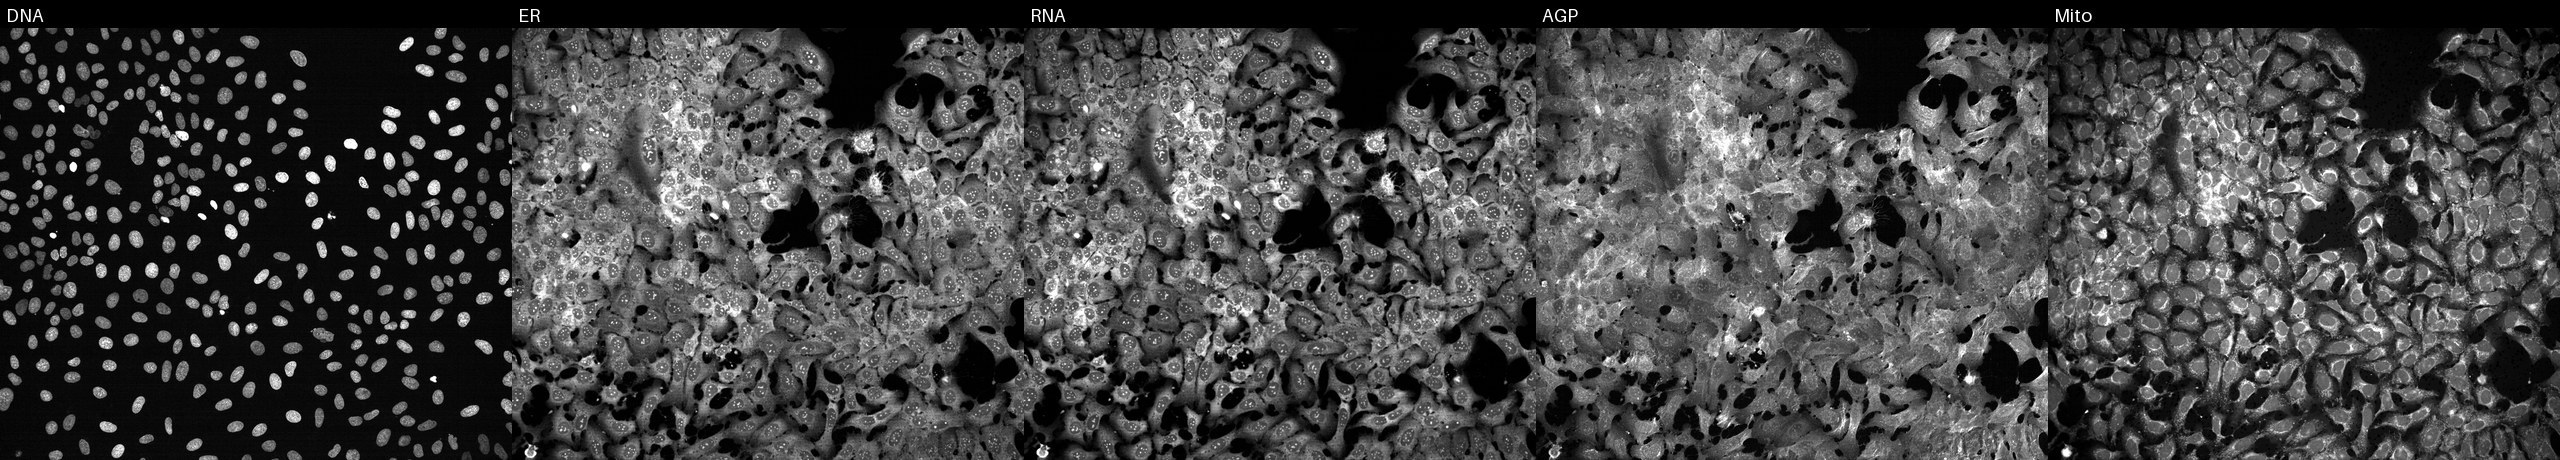
Five-channel Cell Painting image of U2OS cells treated with FK-866 (positive-control compound). Channels (left→right): DNA, ER, RNA, AGP, and Mito. Source 13, plate CP-CC9-R2-02, well H24.